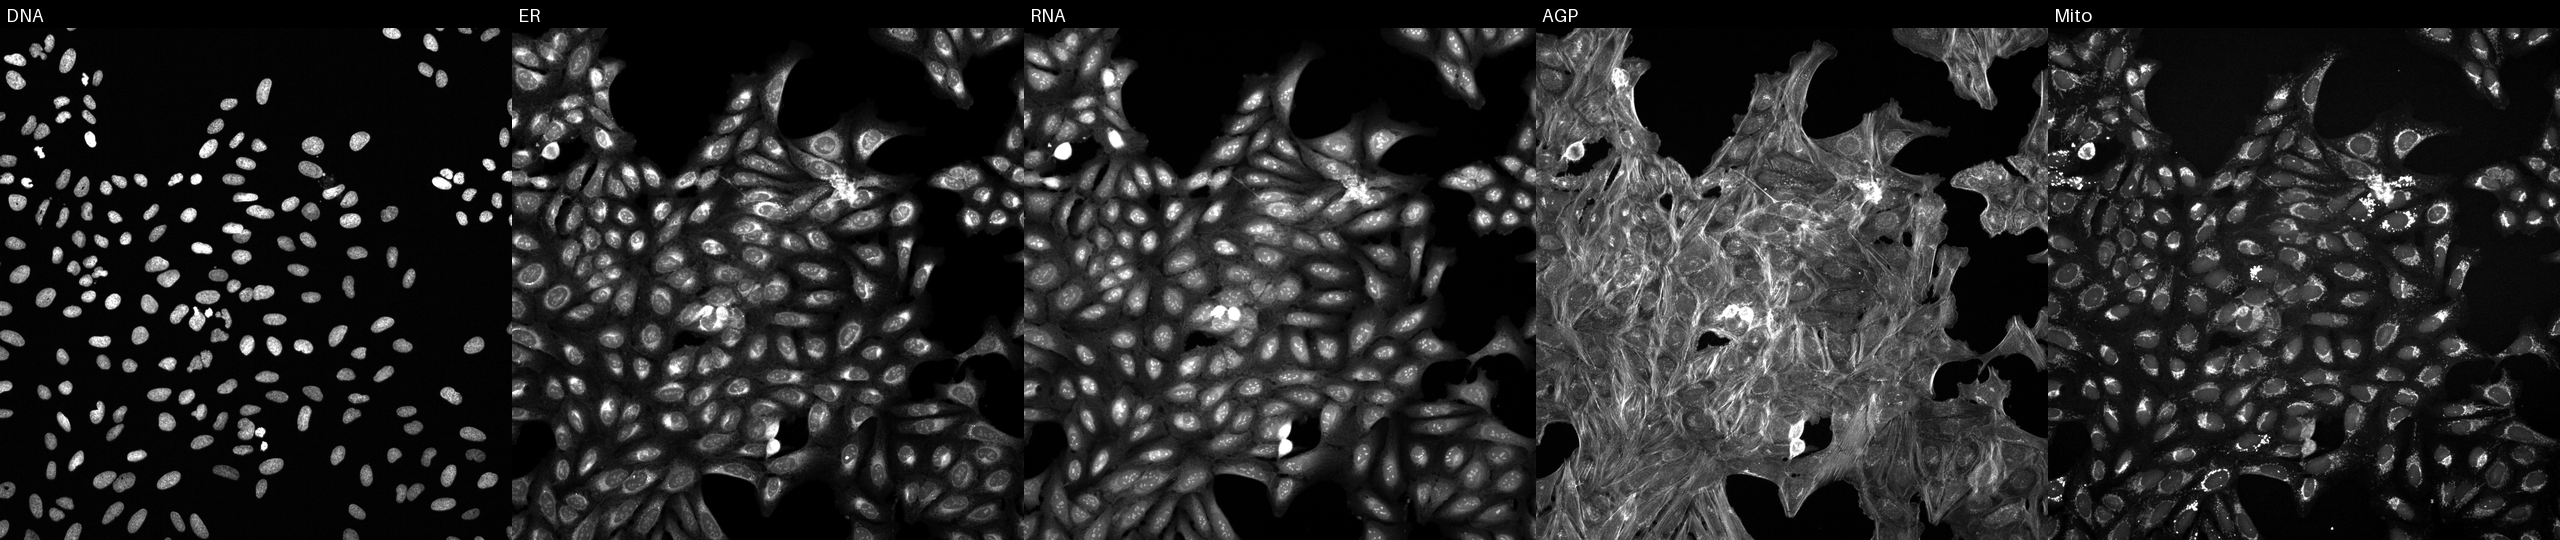
U2OS cells, Cell Painting assay, exposed to a small-molecule compound (InChIKey XQYASZNUFDVMFH-UHFFFAOYSA-N) (JUMP id JCP2022_105456). Channels (left→right): DNA (nuclei); ER (endoplasmic reticulum); RNA (nucleoli and cytoplasmic RNA); AGP (actin cytoskeleton, Golgi, and plasma membrane); Mito (mitochondria). Each panel is percentile-stretched 16-bit fluorescence. Source 6, plate 110000293081, well C01.